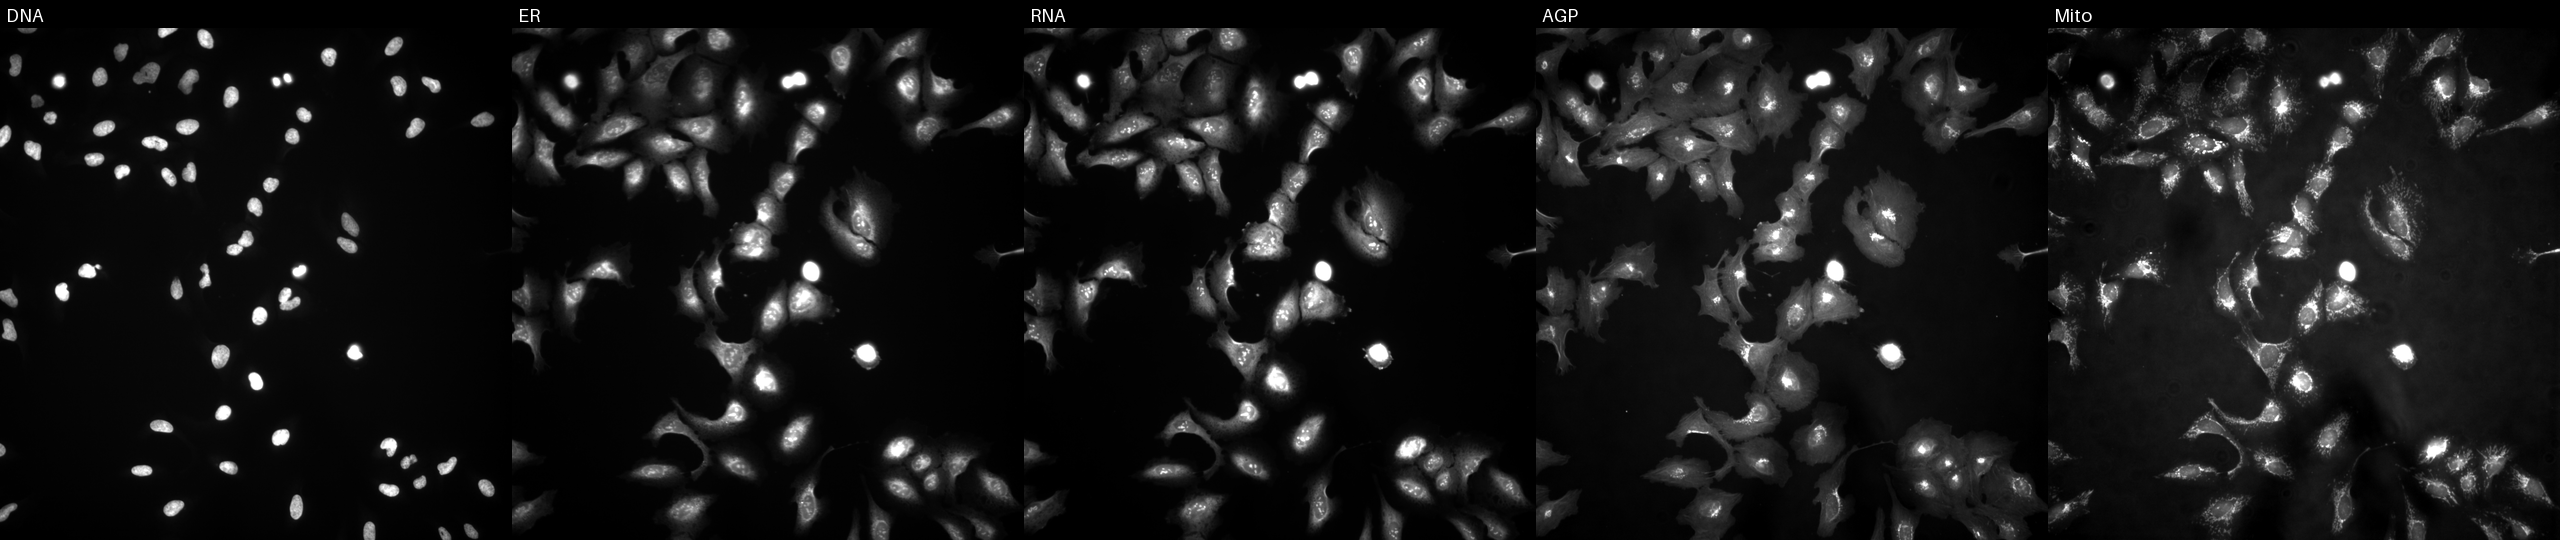
JUMP Cell Painting — ORF plate. U2OS cells with NDEL1 overexpressed (ORF) (JUMP id JCP2022_908471). From left to right: Hoechst 33342, concanavalin A, SYTO 14, phalloidin and WGA, MitoTracker. Source 4, plate BR00121543, well H07.